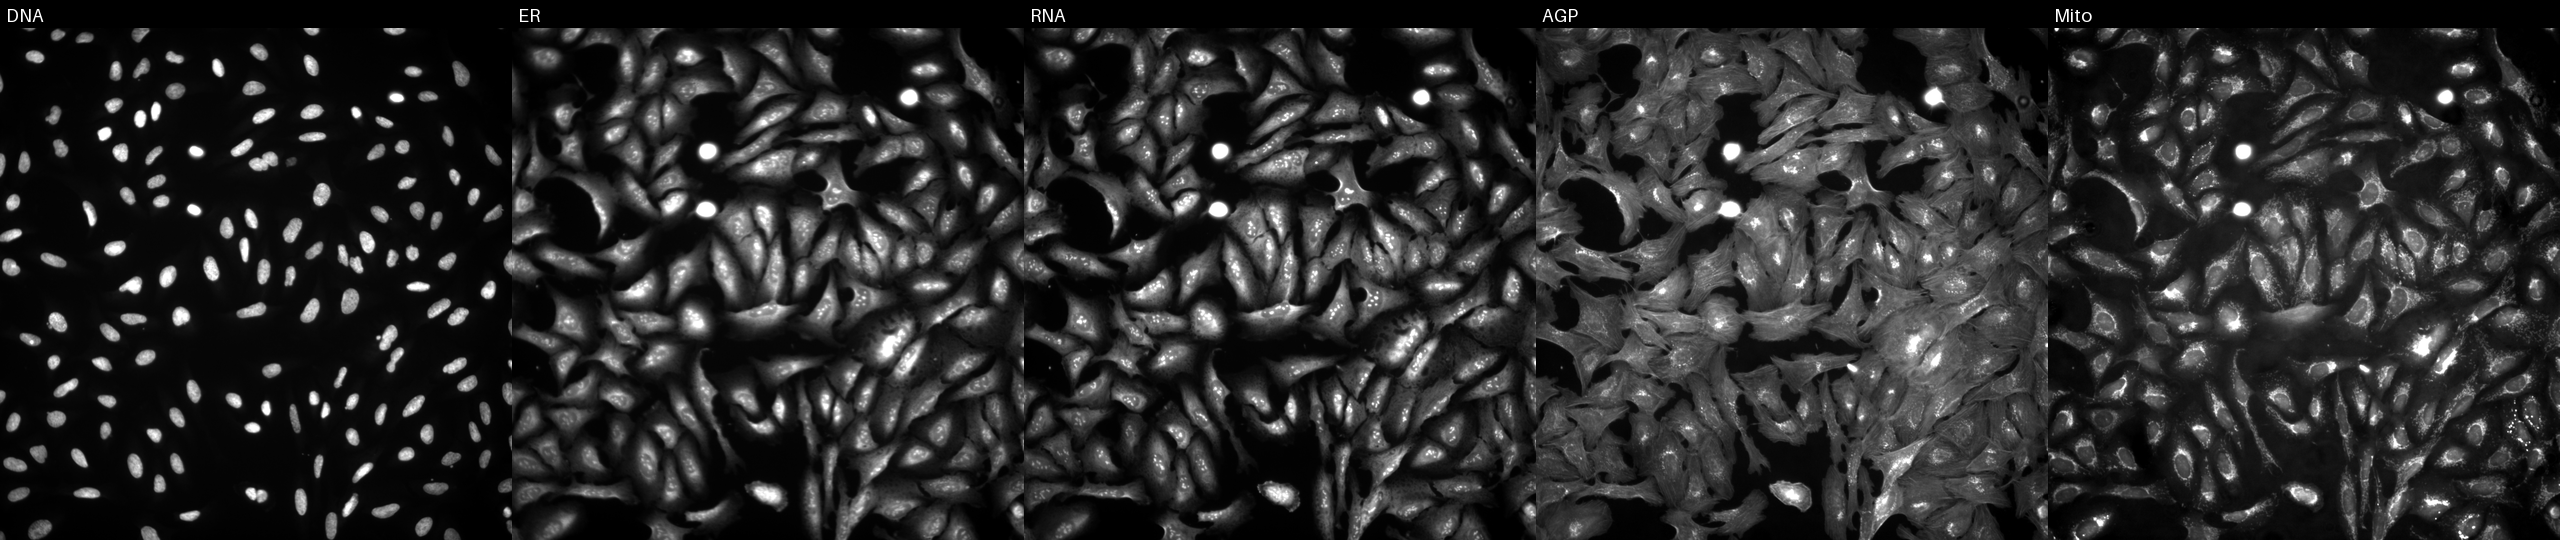
This image strip shows the five Cell Painting channels for a single field of U2OS cells overexpressing IFI30 via ORF transduction. Channels (left→right): DNA, ER, RNA, AGP, and Mito. Source 4, plate BR00124784, well L04.